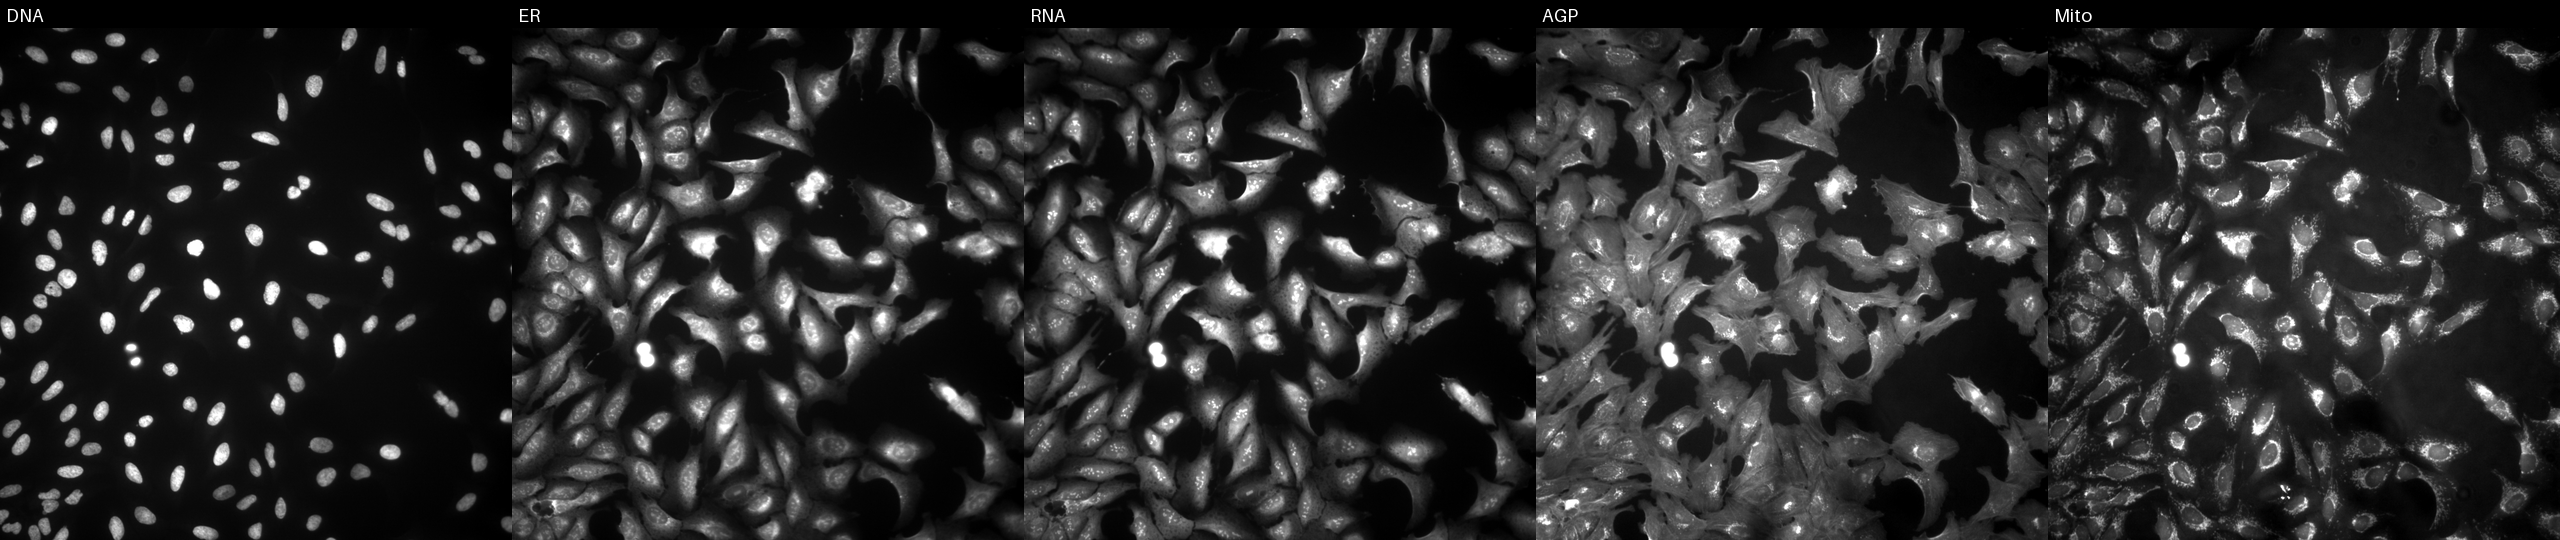
Five-channel Cell Painting image of U2OS cells expressing eGFP (ORF positive control) (JUMP id JCP2022_915132). Panels show, left to right, Hoechst 33342, concanavalin A, SYTO 14, phalloidin and WGA, MitoTracker. Source 4, plate BR00123506, well O20.